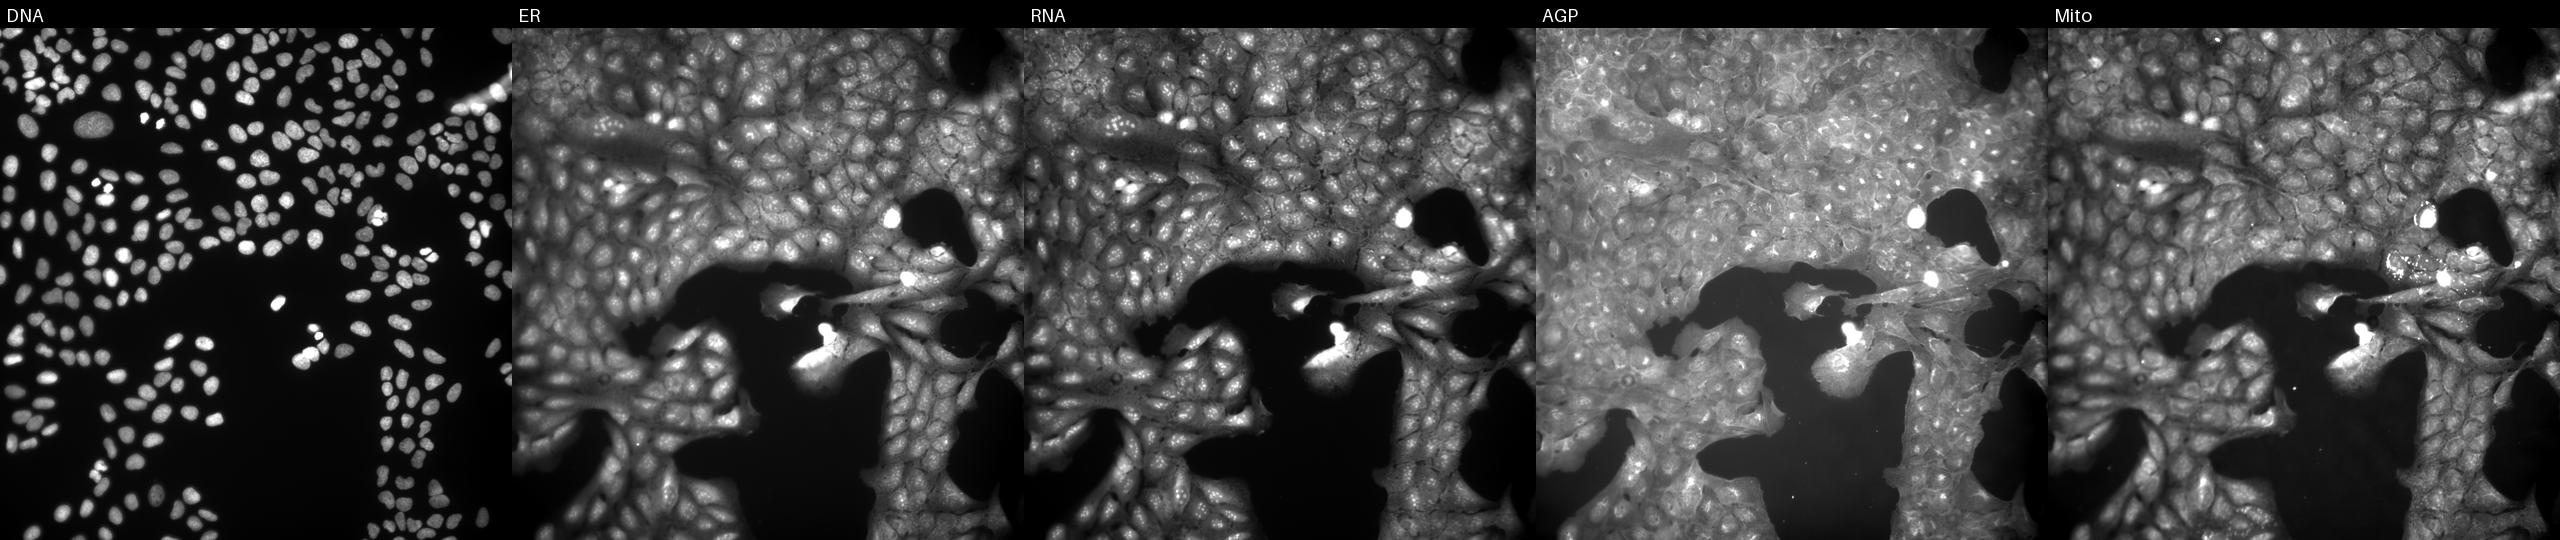
JUMP Cell Painting — COMPOUND plate. U2OS cells perturbed with a small-molecule compound. Panels show, left to right, DNA (nuclei); ER (endoplasmic reticulum); RNA (nucleoli and cytoplasmic RNA); AGP (actin cytoskeleton, Golgi, and plasma membrane); Mito (mitochondria).